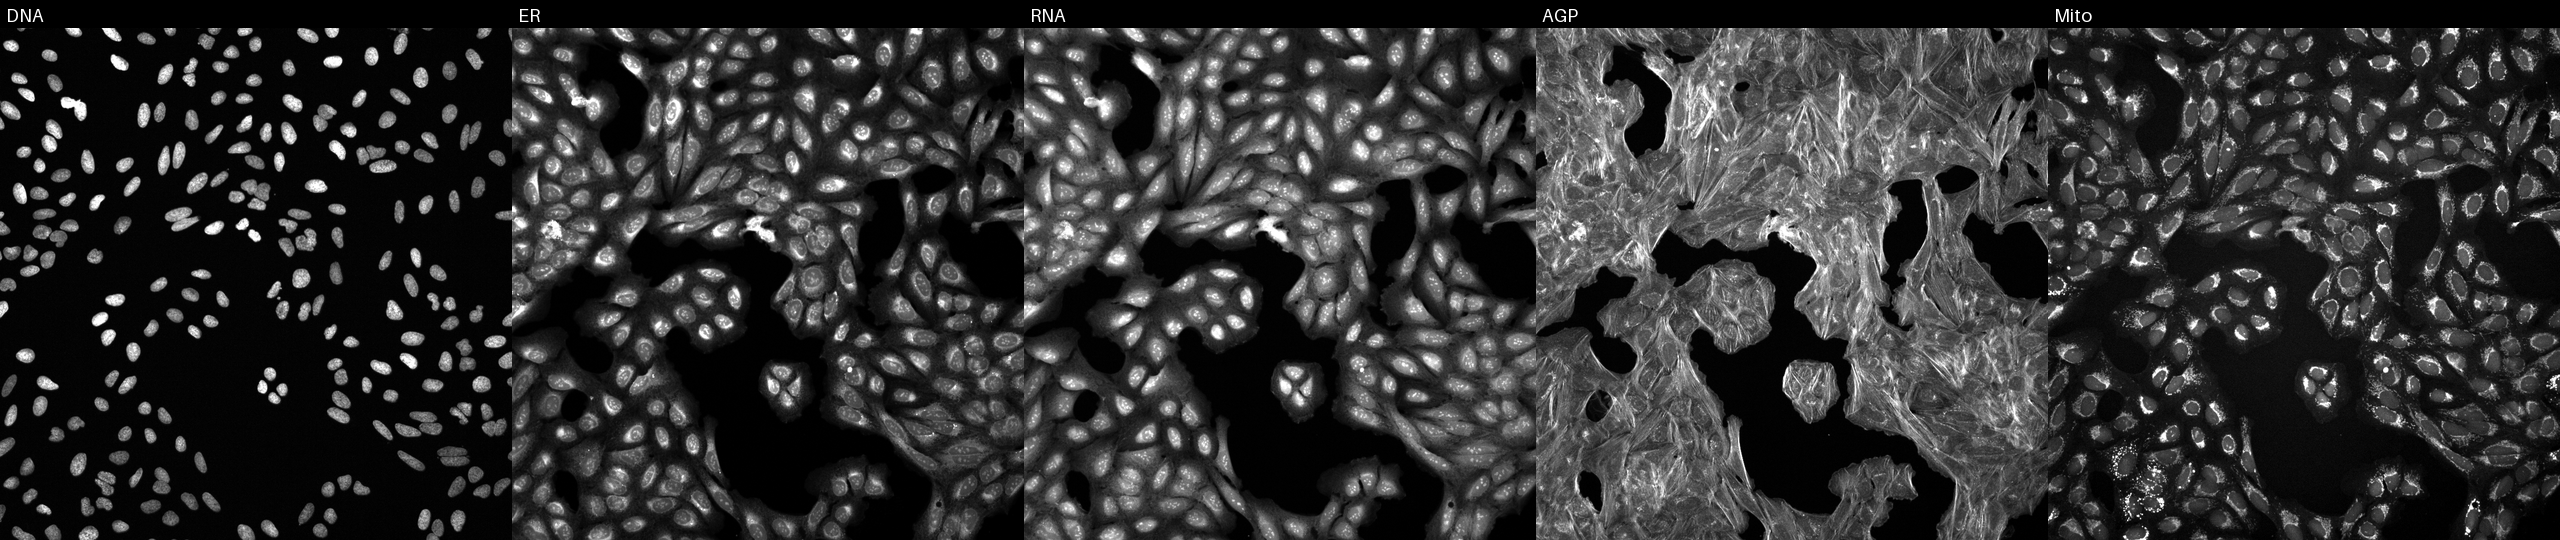
Channels (left→right): Hoechst 33342, concanavalin A, SYTO 14, phalloidin and WGA, MitoTracker. U2OS osteosarcoma cells exposed to a small-molecule compound [SMILES: COCC(=O)NCC=Cc1ccc2[nH]cnc(=Nc3ccc(Oc4ccc(C)nc4)c(C)c3)c2c1] (JUMP id JCP2022_050271). Cell Painting assay, JUMP-CP dataset. Source 6, plate 110000293081, well E12.